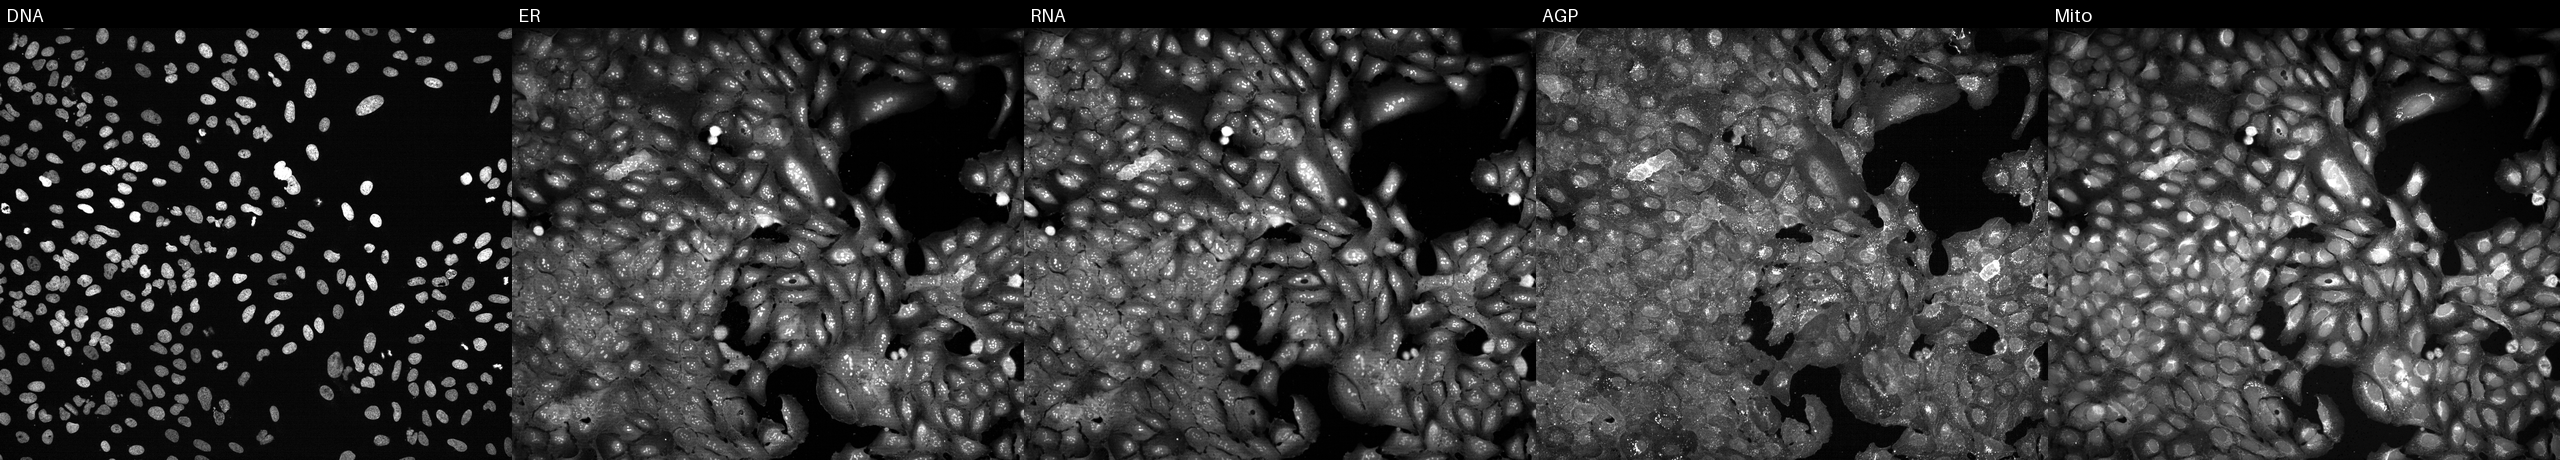
Five-channel Cell Painting image of U2OS cells CRISPR-edited to disrupt SLC5A11 (JUMP id JCP2022_806557). Channels (left→right): DNA, ER, RNA, AGP, and Mito.